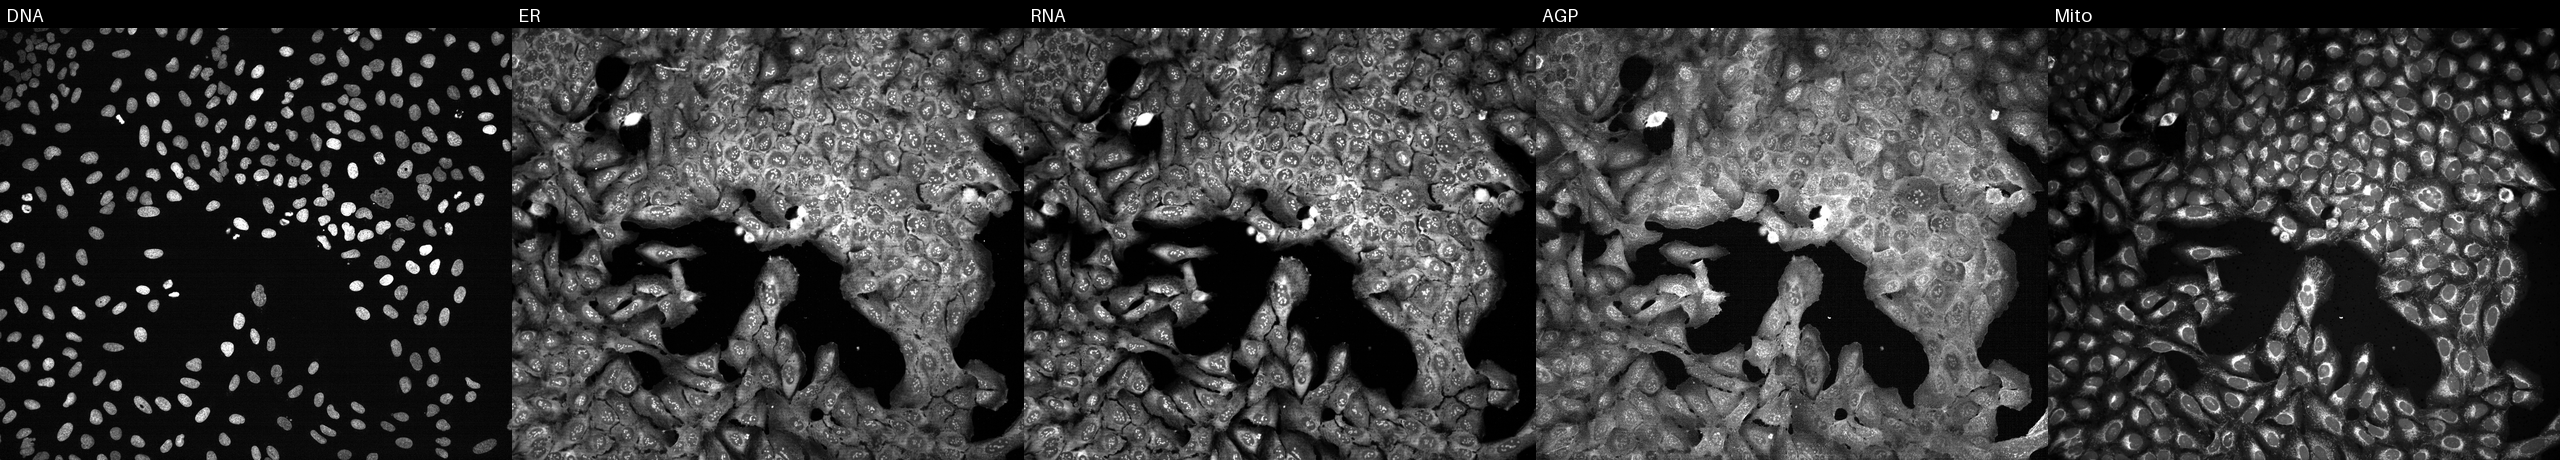
Five-channel Cell Painting image of U2OS cells following CRISPR knockout of ATP13A4. Channels (left→right): DNA, ER, RNA, AGP, and Mito.